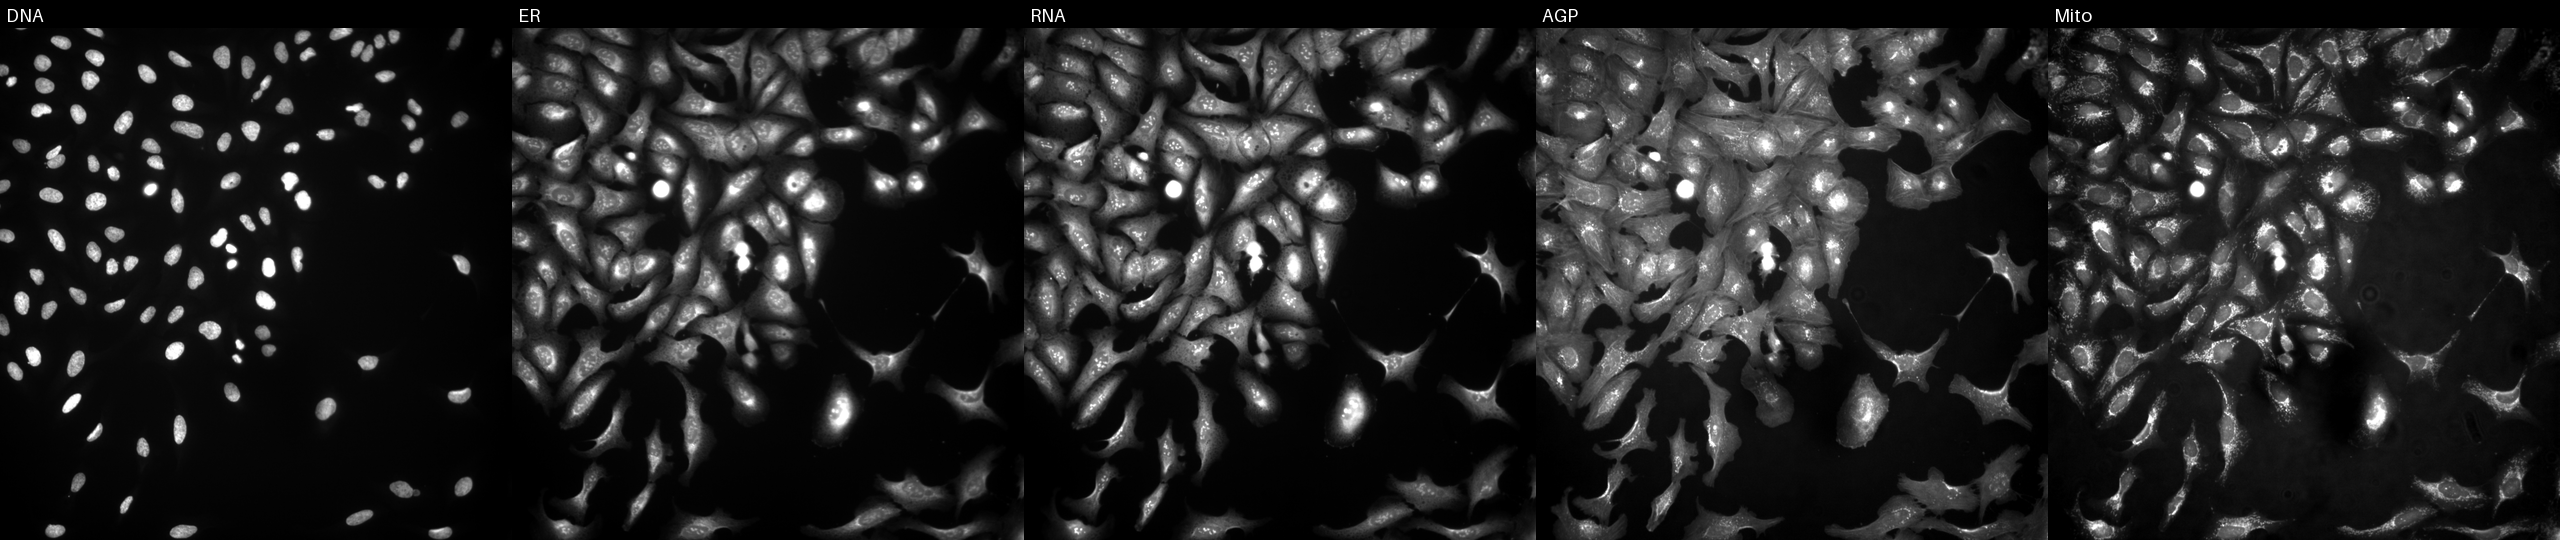
Channels (left→right): DNA (nuclei); ER (endoplasmic reticulum); RNA (nucleoli and cytoplasmic RNA); AGP (actin cytoskeleton, Golgi, and plasma membrane); Mito (mitochondria). U2OS osteosarcoma cells with LGR5 overexpressed (ORF) (JUMP id JCP2022_906786). Cell Painting assay, JUMP-CP dataset. Source 4, plate BR00124790, well J20.